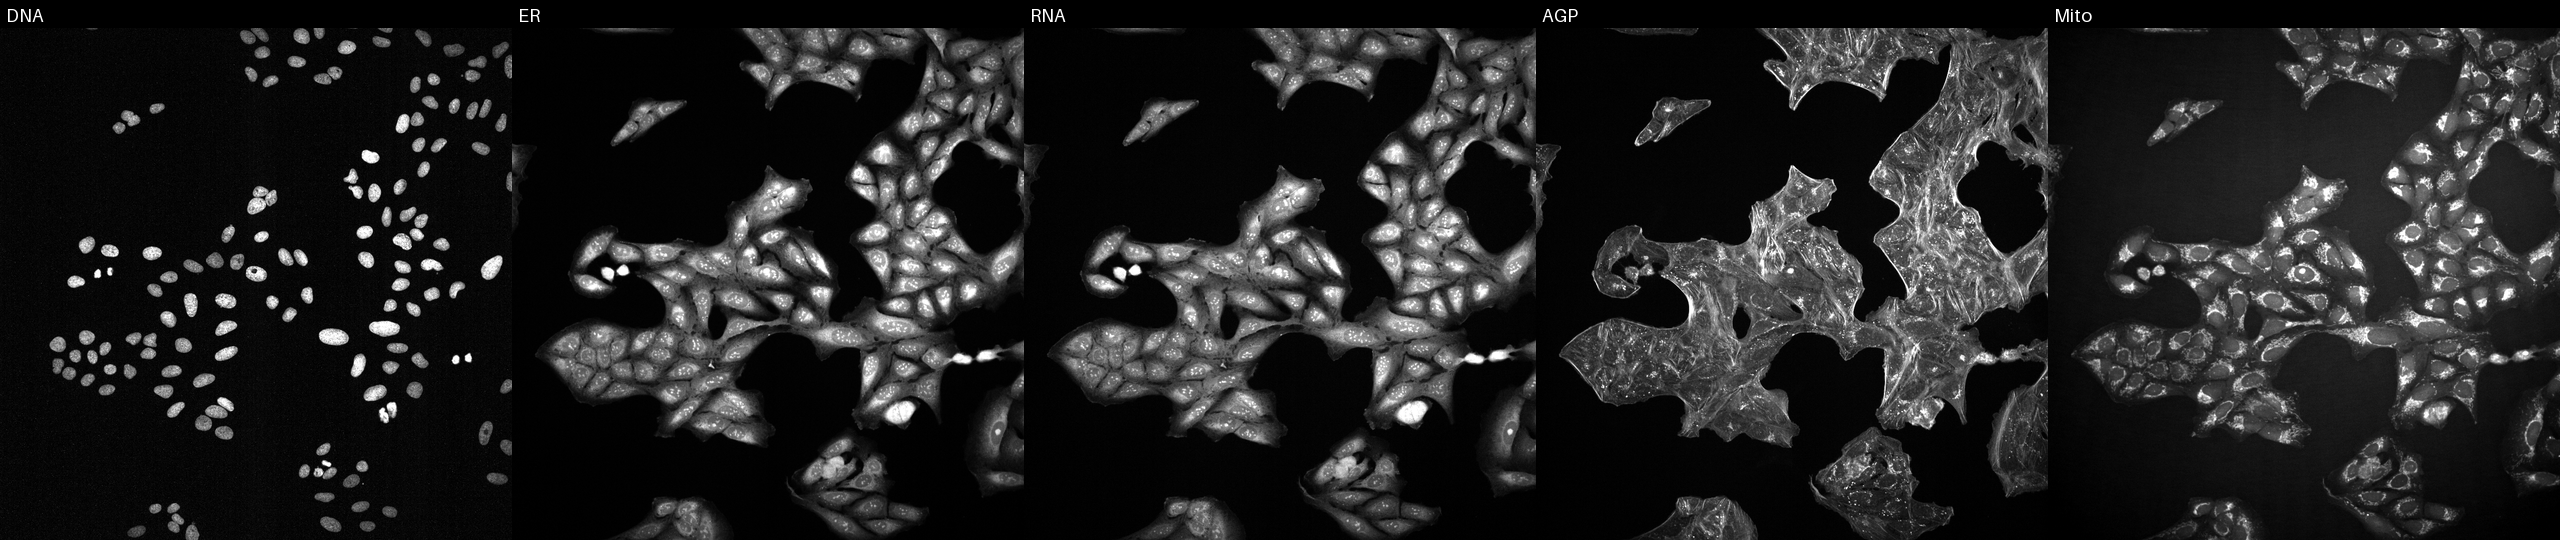
U2OS cells, Cell Painting assay, treated with a small-molecule compound (InChIKey CEUORZQYGODEFX-UHFFFAOYSA-N). Panels show, left to right, DNA (nuclei); ER (endoplasmic reticulum); RNA (nucleoli and cytoplasmic RNA); AGP (actin cytoskeleton, Golgi, and plasma membrane); Mito (mitochondria). Each panel is percentile-stretched 16-bit fluorescence.